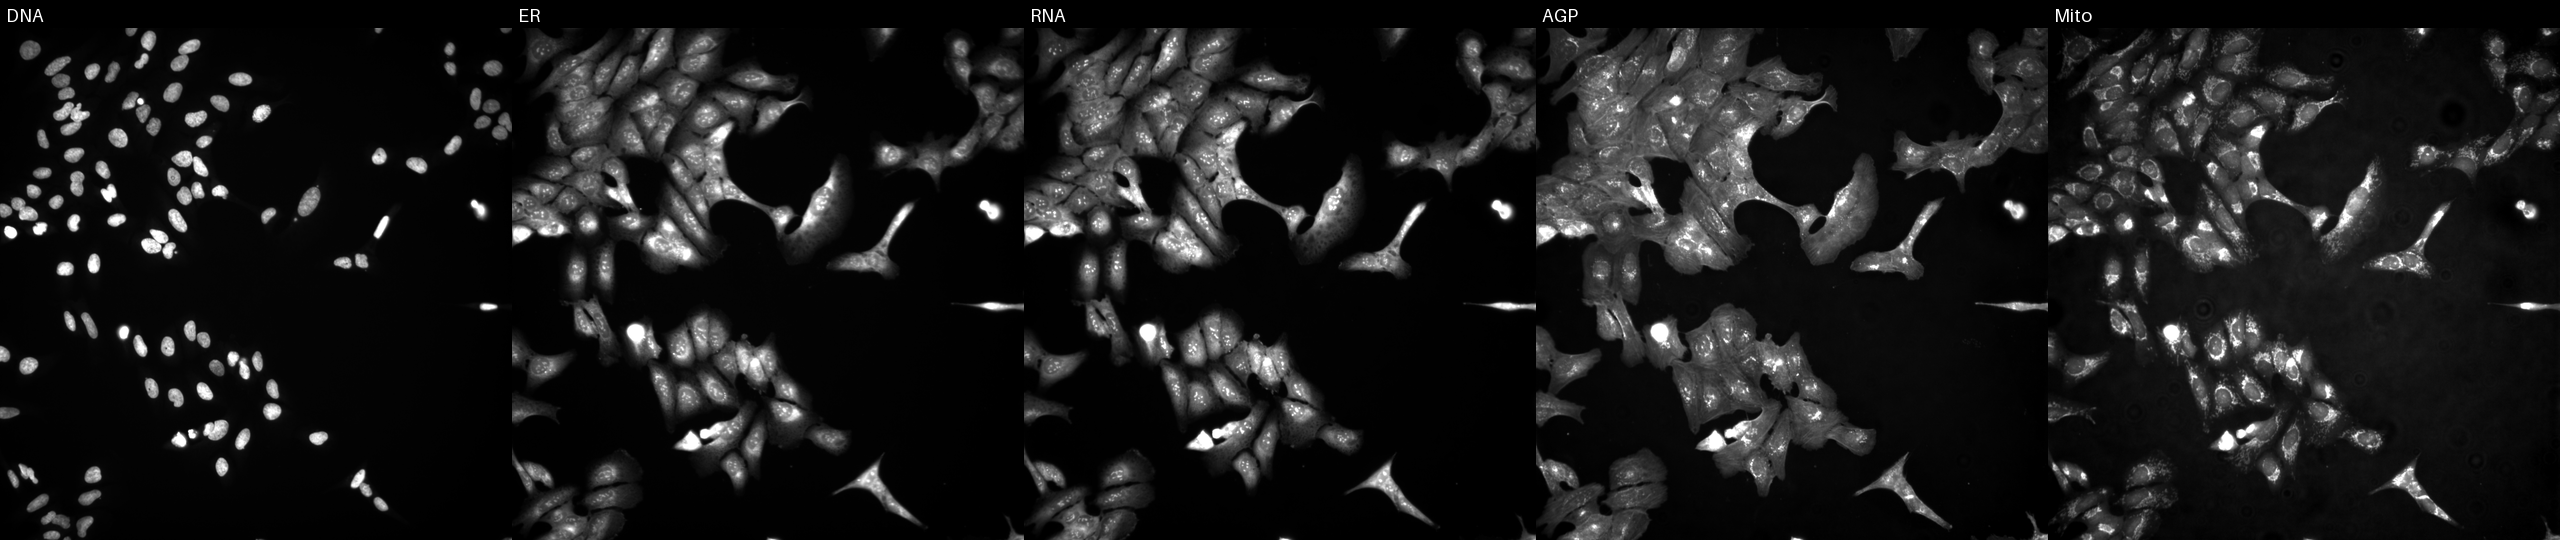
JUMP Cell Painting — ORF plate. U2OS cells overexpressing ABL1 via ORF transduction. From left to right: DNA (nuclei); ER (endoplasmic reticulum); RNA (nucleoli and cytoplasmic RNA); AGP (actin cytoskeleton, Golgi, and plasma membrane); Mito (mitochondria). Source 4, plate BR00123945, well B01.